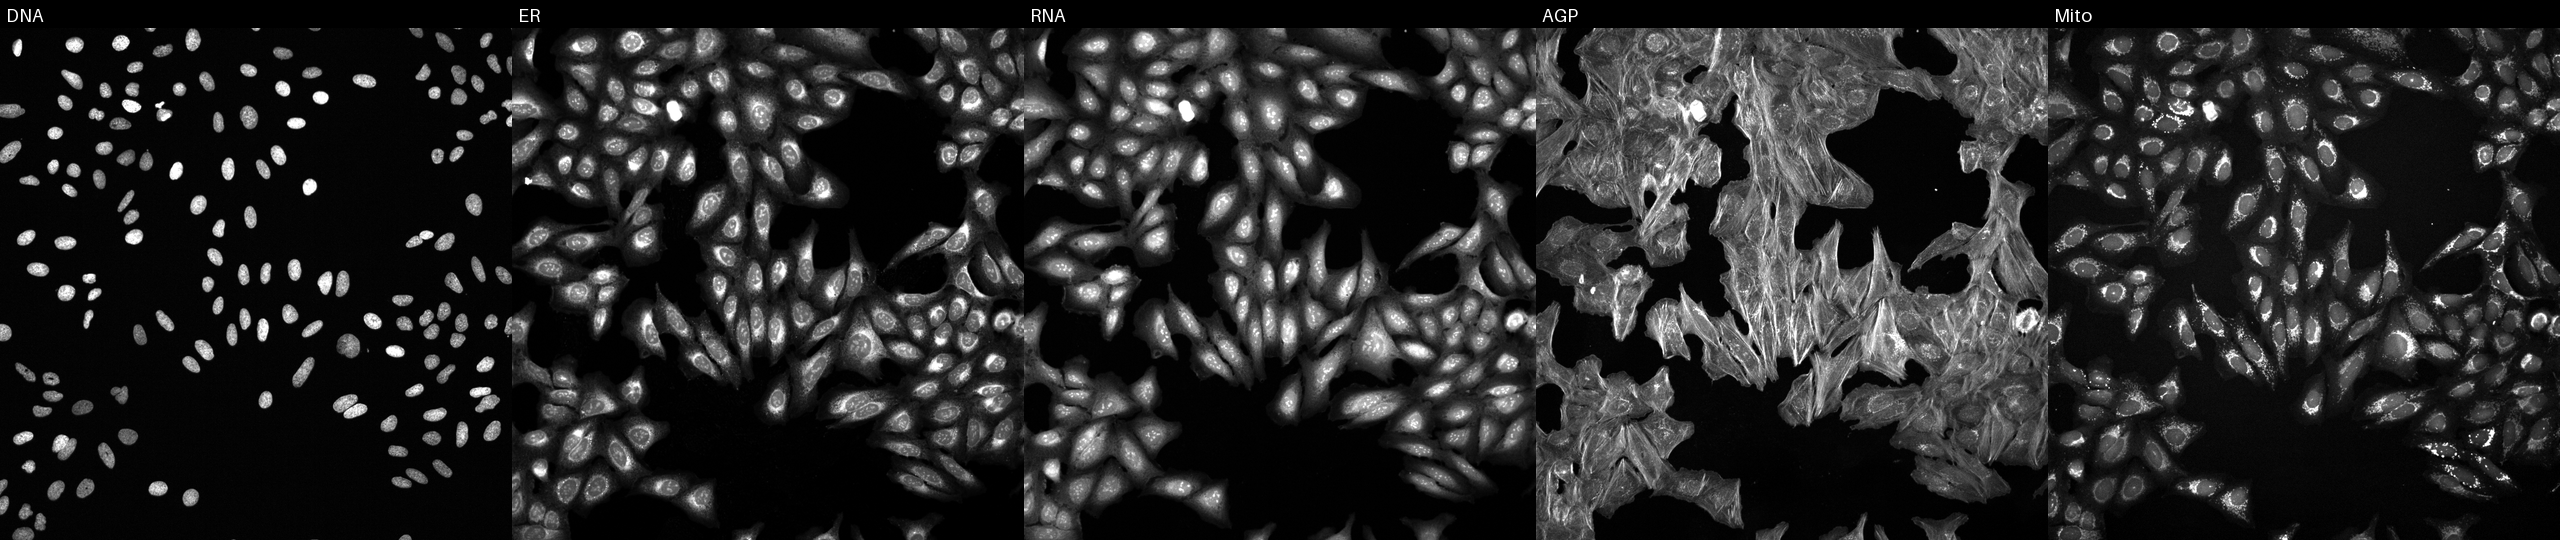
Five-channel Cell Painting image of U2OS cells treated with a small-molecule compound (InChIKey DOLYQIRFYHVGGT-UHFFFAOYSA-N). From left to right: Hoechst 33342, concanavalin A, SYTO 14, phalloidin and WGA, MitoTracker.